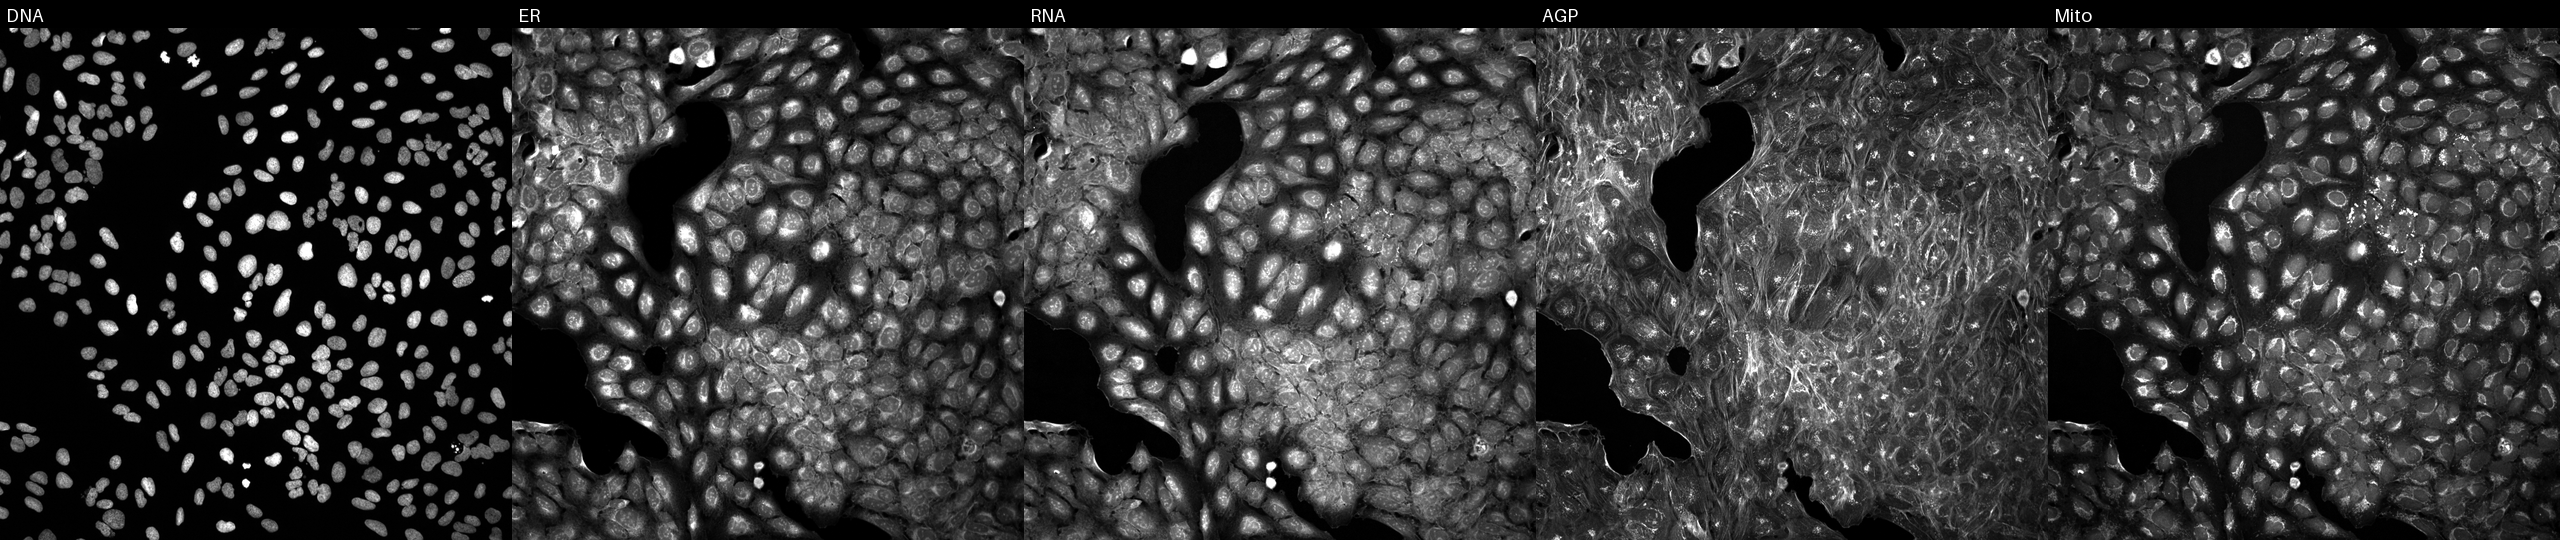
JUMP Cell Painting — TARGET2 plate. U2OS cells treated with DMSO vehicle only (negative control) (JUMP id JCP2022_033924). The five panels, left to right, show Hoechst 33342, concanavalin A, SYTO 14, phalloidin and WGA, MitoTracker.